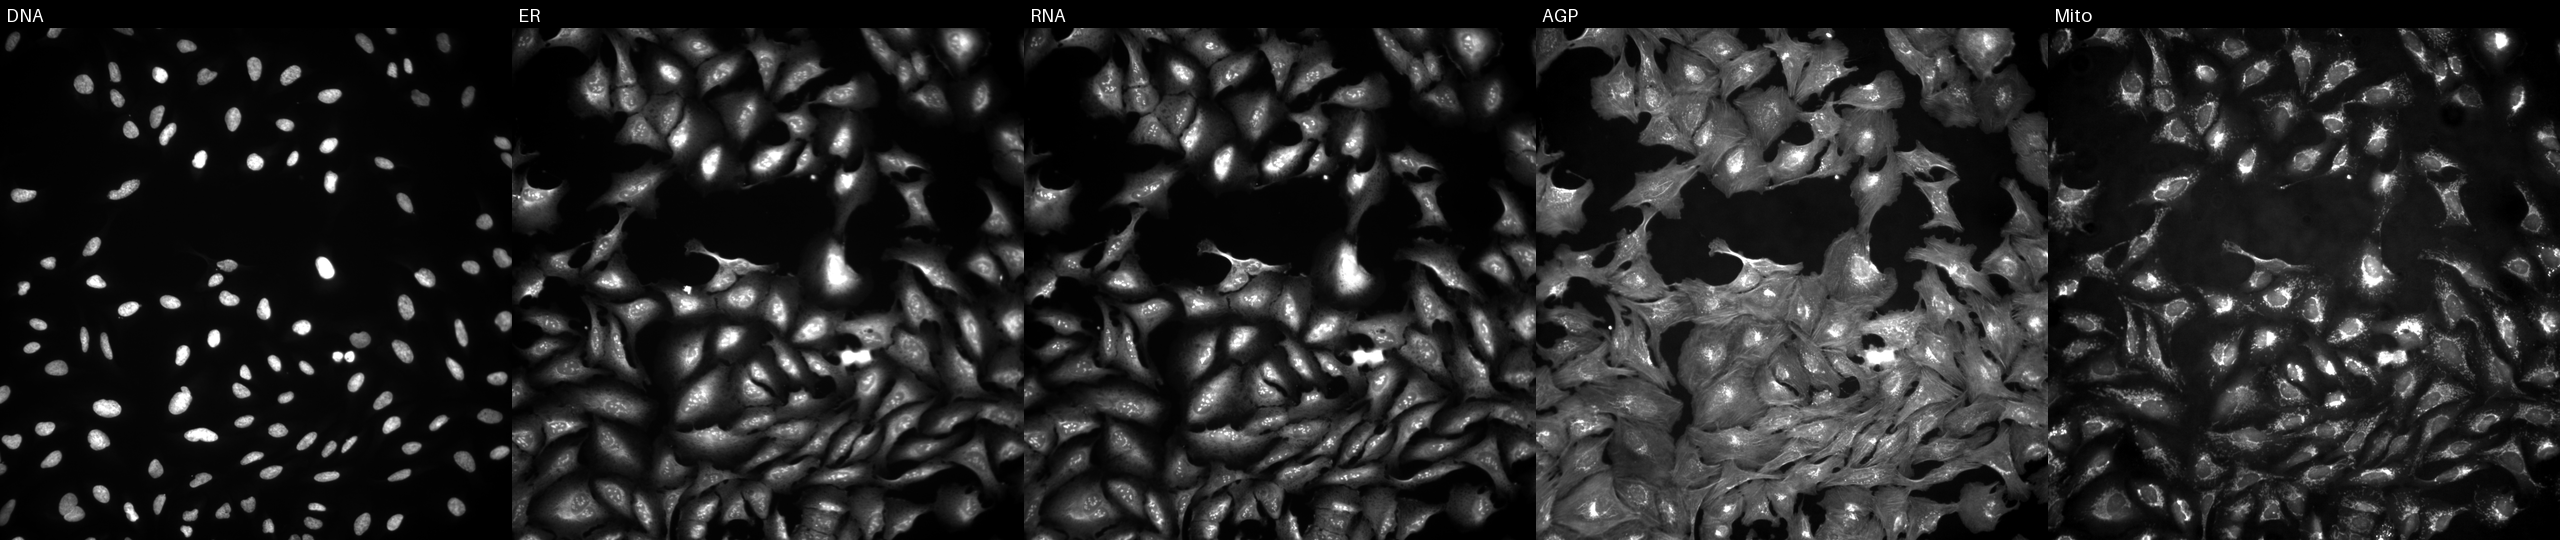
JUMP Cell Painting — ORF plate. U2OS cells overexpressing LIMS3 via ORF transduction. The five panels, left to right, show Hoechst 33342, concanavalin A, SYTO 14, phalloidin and WGA, MitoTracker. Source 4, plate BR00124784, well J21.